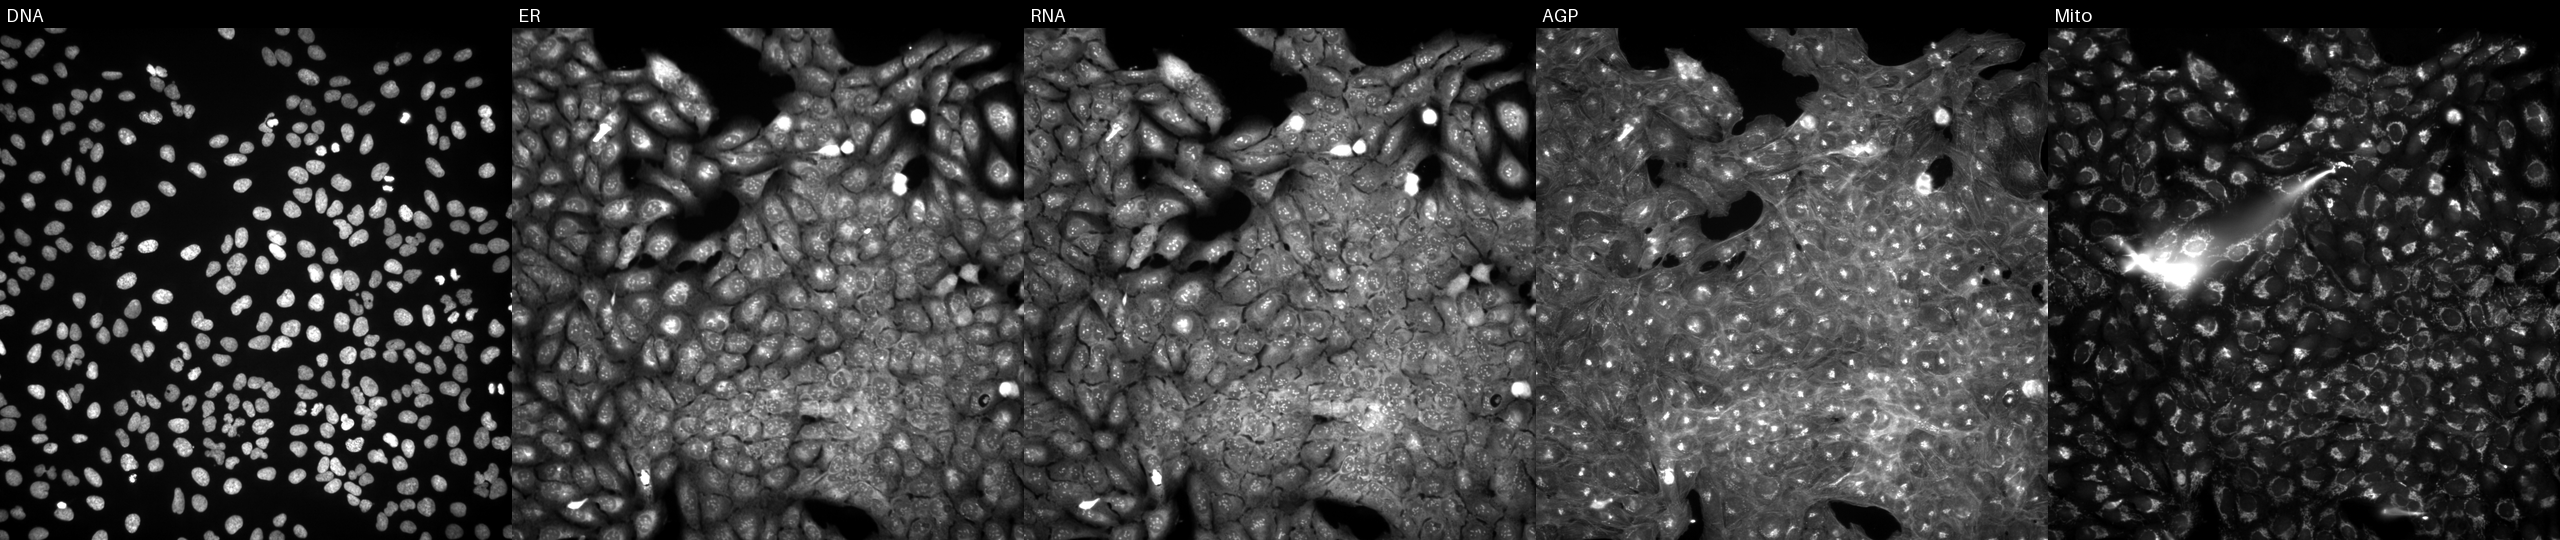
JUMP Cell Painting — TARGET2 plate. U2OS cells treated with a small-molecule compound (InChIKey KSCFJBIXMNOVSH-UHFFFAOYSA-N) (JUMP id JCP2022_046649). The five panels, left to right, show DNA, ER, RNA, AGP, and Mito.